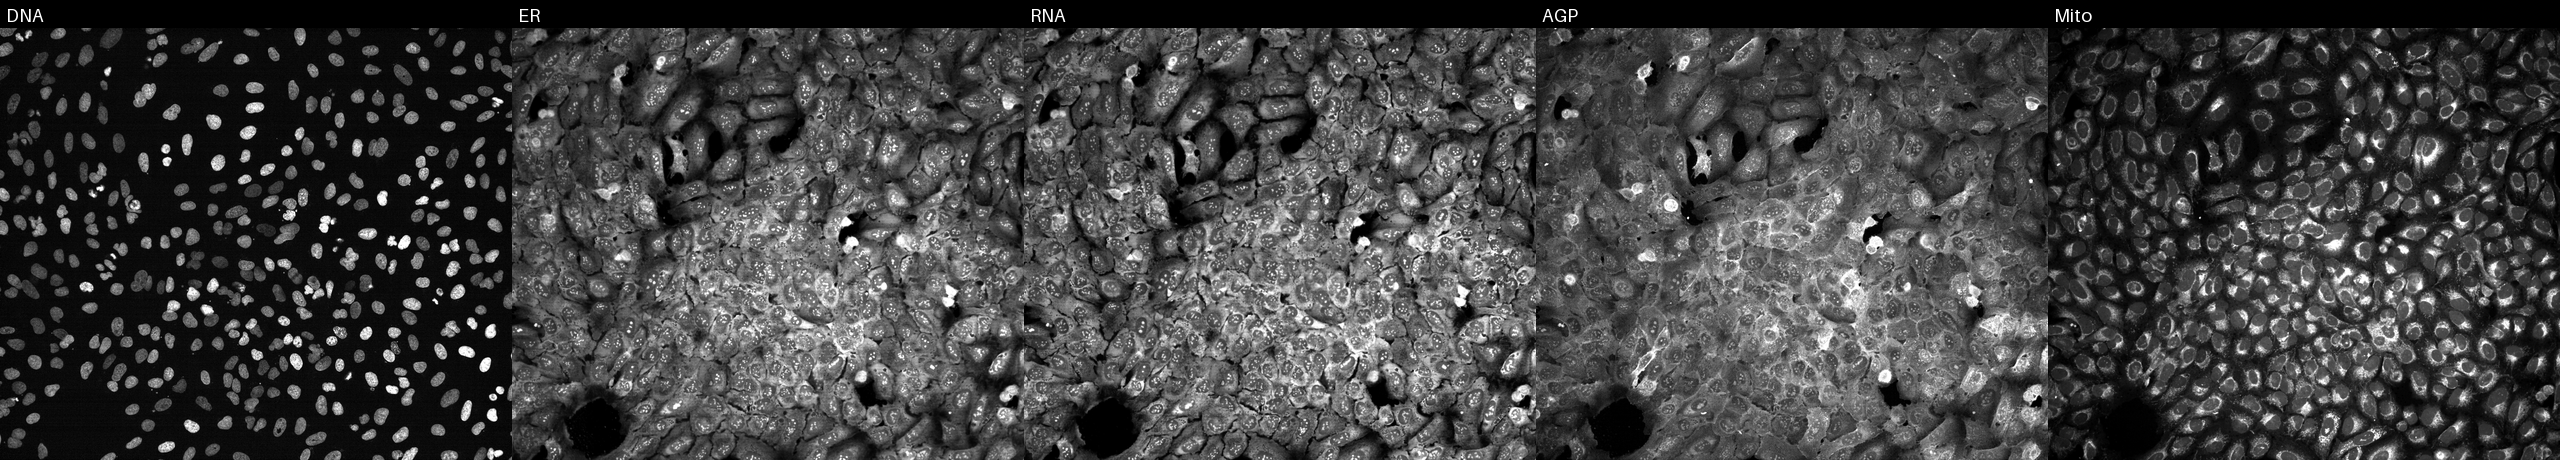
High-content fluorescence microscopy (Cell Painting). Cell line: U2OS. Perturbation: with KAT8 knocked out by CRISPR. Panels show, left to right, DNA, ER, RNA, AGP, and Mito.